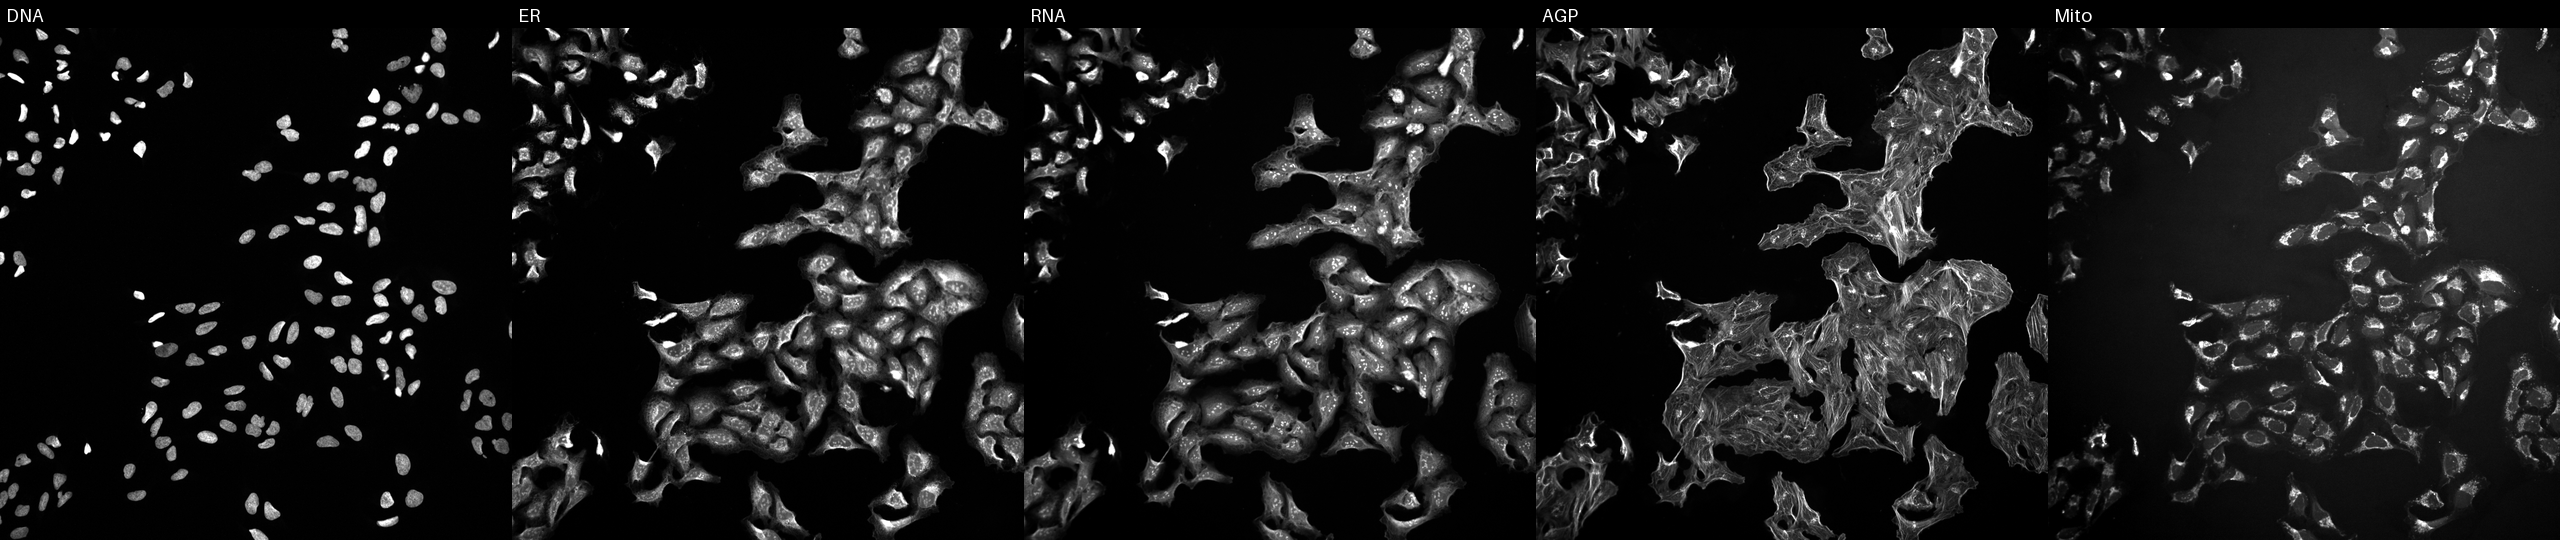
JUMP Cell Painting — TARGET2 plate. U2OS cells exposed to the positive-control compound NVS-PAK1-1. The five panels, left to right, show DNA, ER, RNA, AGP, and Mito. Source 10, plate Dest210726-160150, well J13.